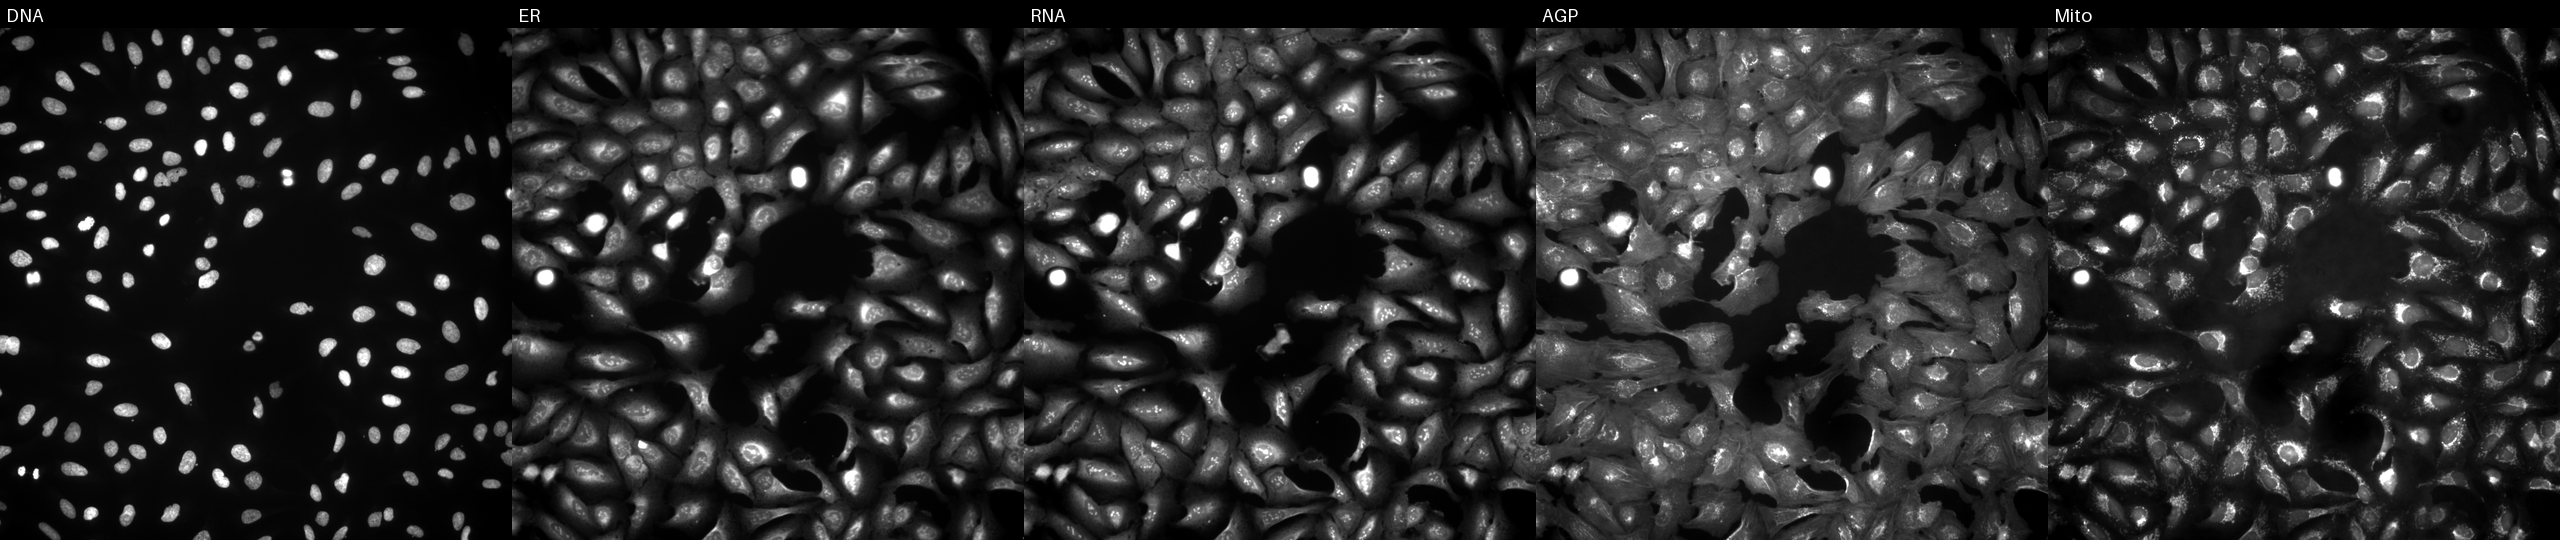
JUMP Cell Painting — ORF plate. U2OS cells with MYO10 overexpressed (ORF). Panels show, left to right, Hoechst 33342, concanavalin A, SYTO 14, phalloidin and WGA, MitoTracker. Source 4, plate BR00124790, well E13.